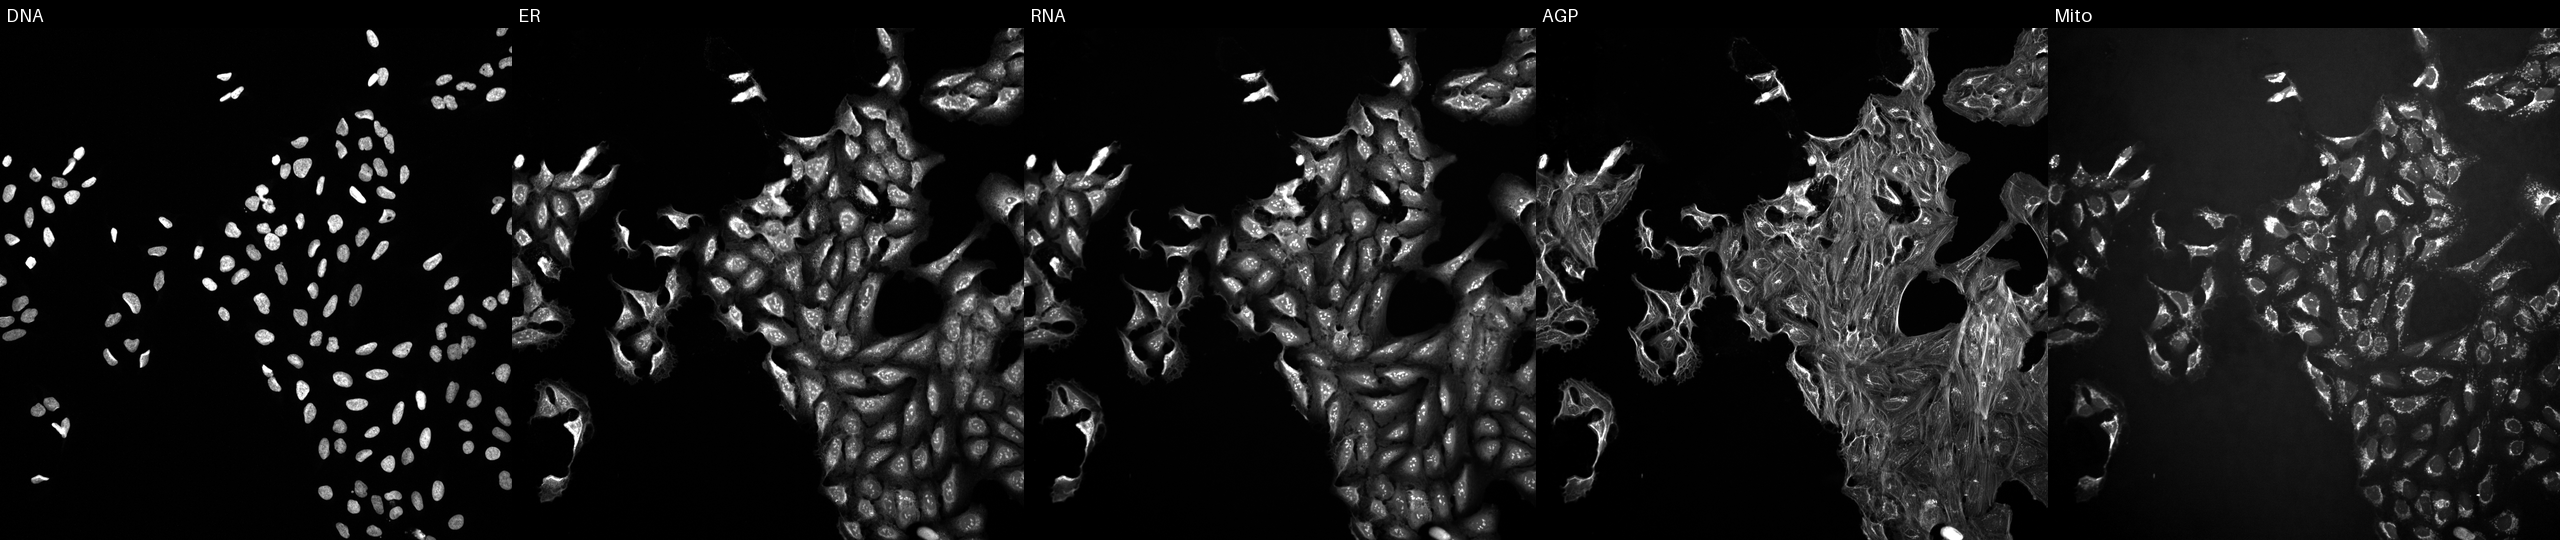
High-content fluorescence microscopy (Cell Painting). Cell line: U2OS. Perturbation: exposed to DMSO alone as a negative control. The five panels, left to right, show DNA (nuclei); ER (endoplasmic reticulum); RNA (nucleoli and cytoplasmic RNA); AGP (actin cytoskeleton, Golgi, and plasma membrane); Mito (mitochondria). Source 10, plate Dest210726-160150, well D03.